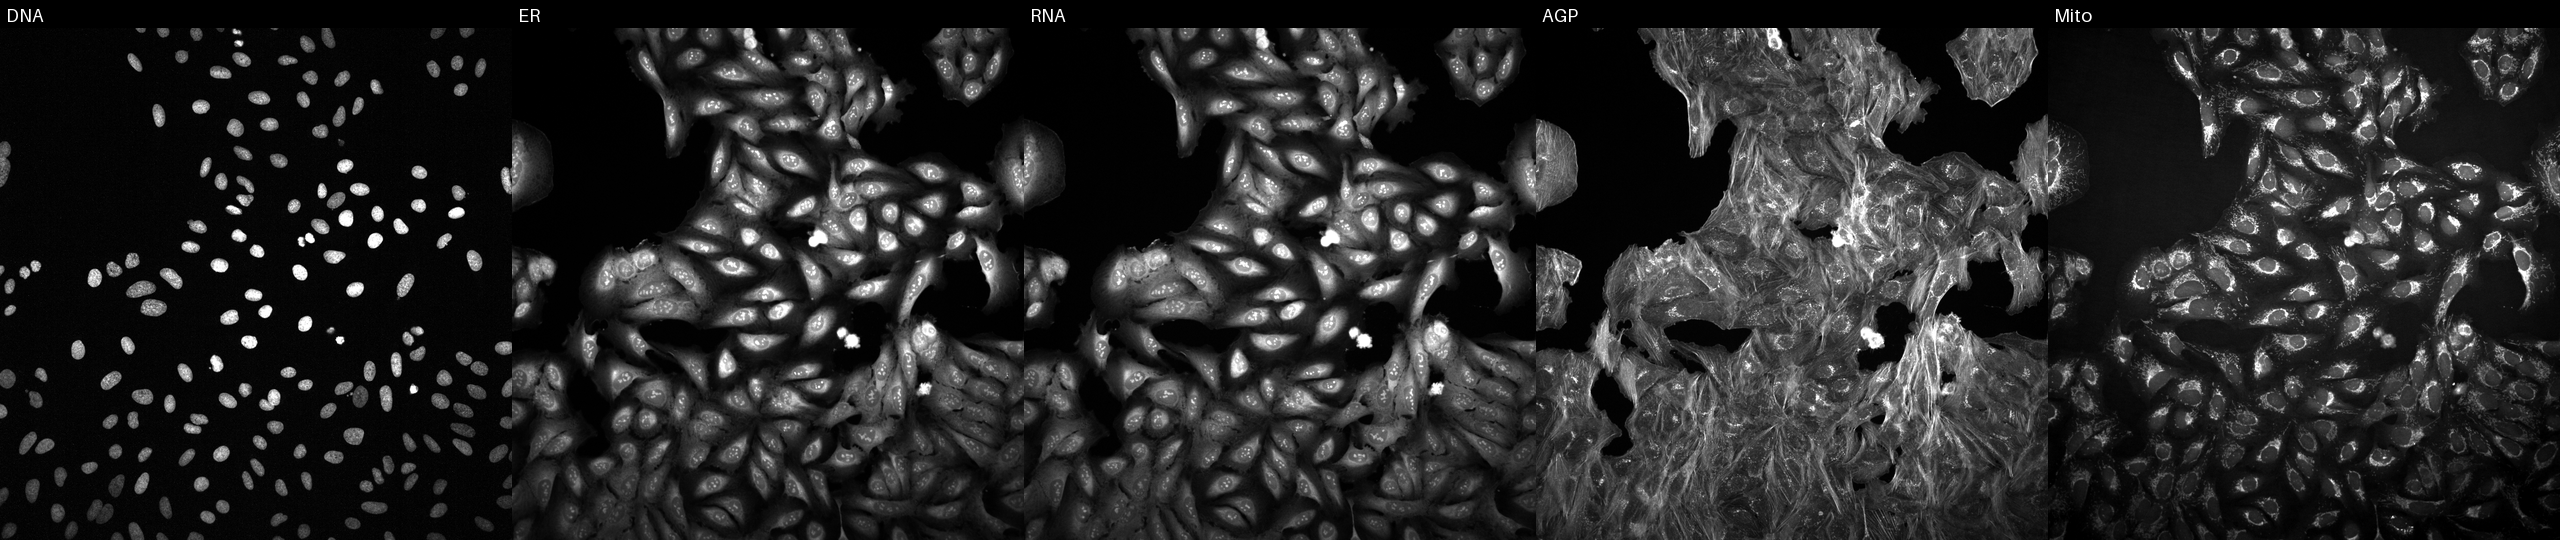
JUMP Cell Painting — COMPOUND plate. U2OS cells treated with a small-molecule compound (InChIKey CTIKLOYSFXVSDR-UHFFFAOYSA-N) [SMILES: CC(=O)c1sc(SCCS(=O)(=O)c2ccccc2)c2c1CC(C)(C)CC2=O]. Panels show, left to right, DNA, ER, RNA, AGP, and Mito. Source 2, plate 1053601756, well A10.